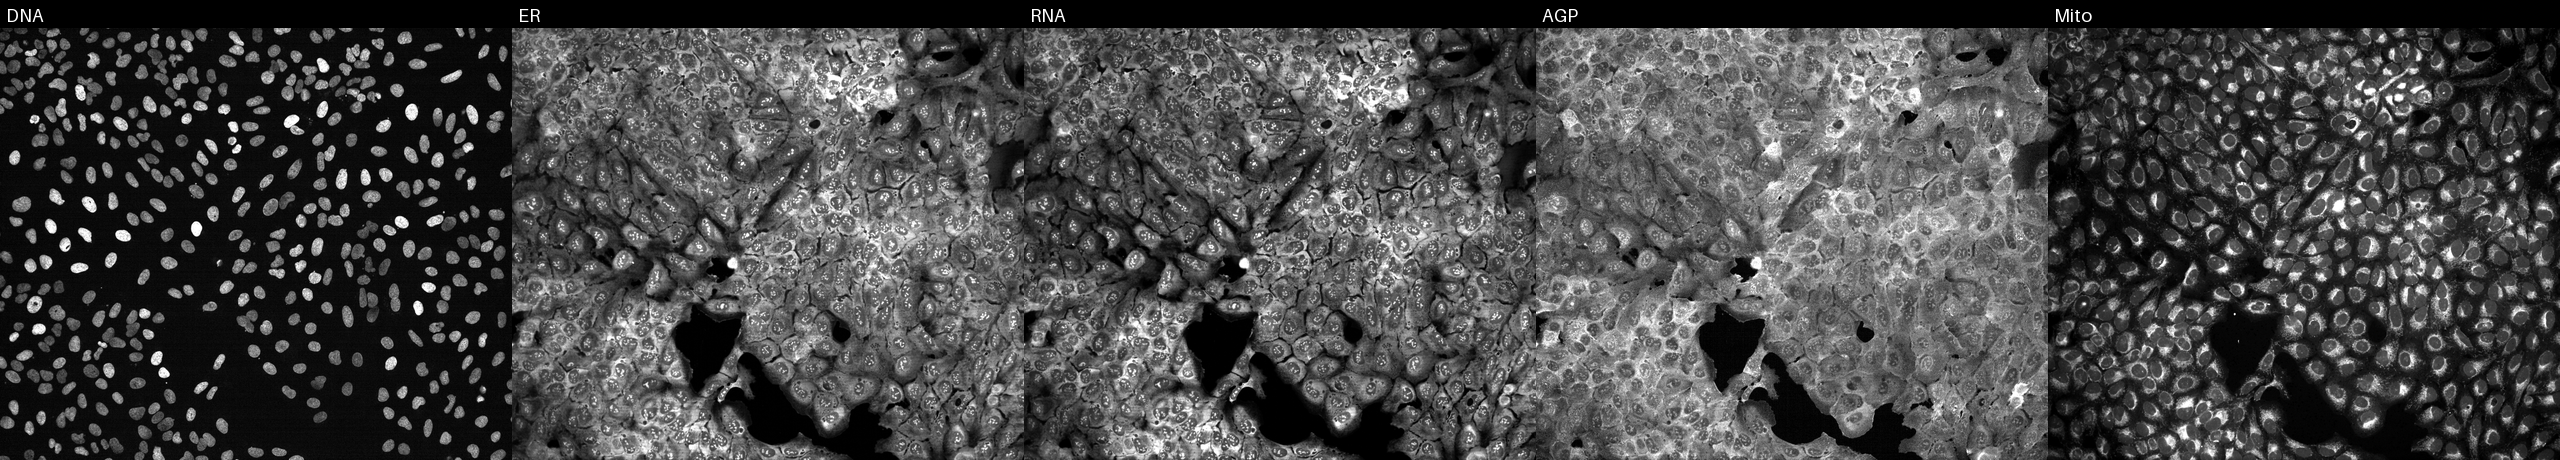
This image strip shows the five Cell Painting channels for a single field of U2OS cells with UBASH3A knocked out by CRISPR. From left to right: DNA (nuclei); ER (endoplasmic reticulum); RNA (nucleoli and cytoplasmic RNA); AGP (actin cytoskeleton, Golgi, and plasma membrane); Mito (mitochondria).